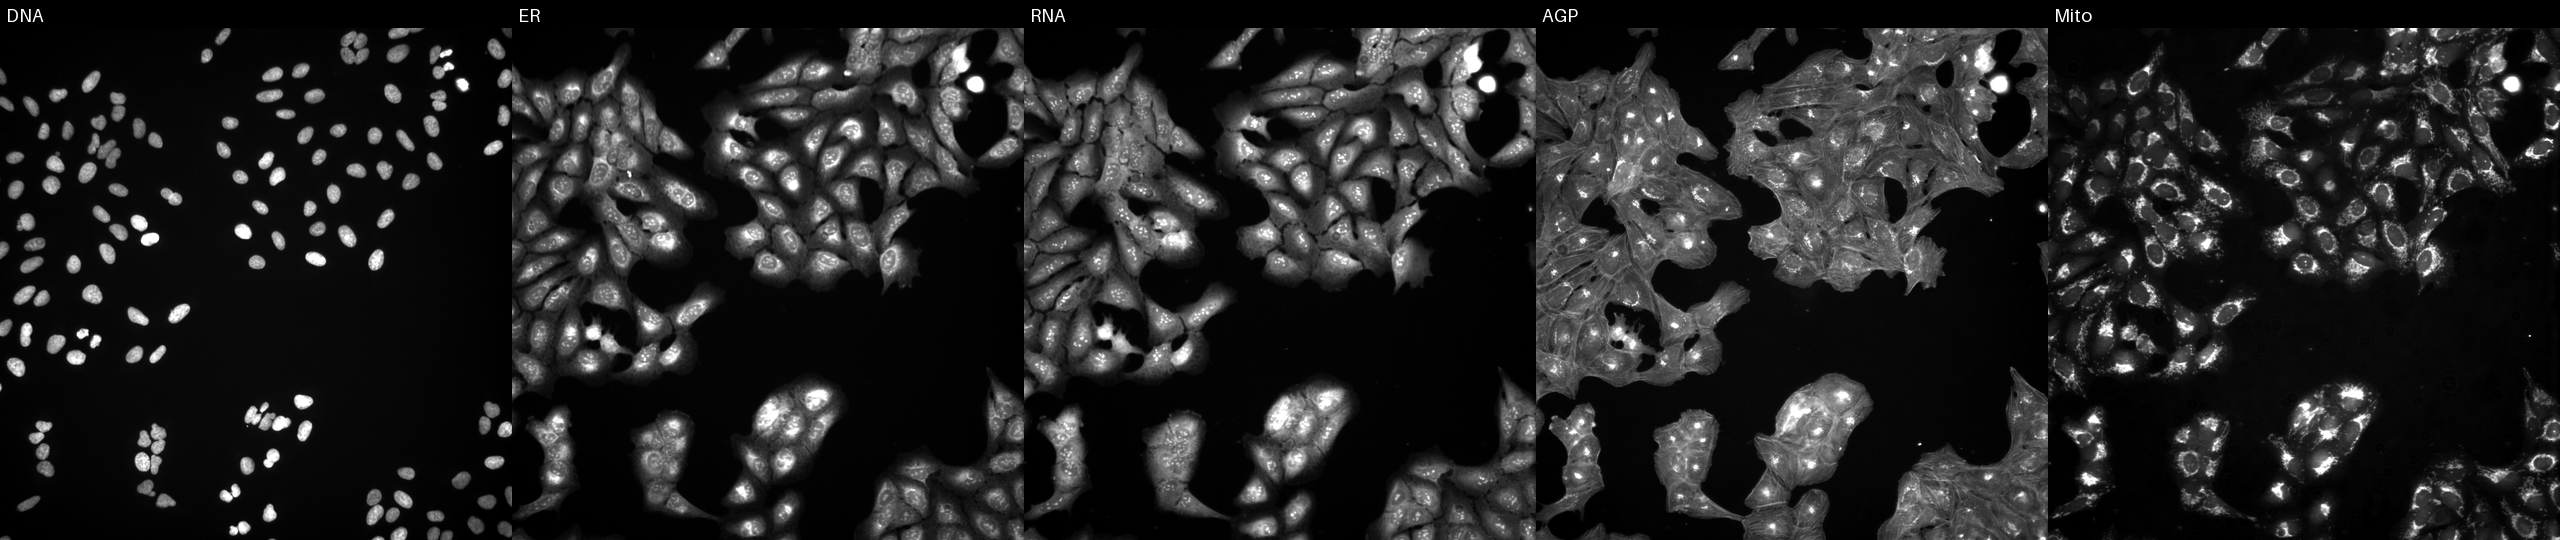
U2OS cells, Cell Painting assay, exposed to a small-molecule compound (InChIKey BCGKTEXSJLLAES-UHFFFAOYSA-N). From left to right: Hoechst 33342, concanavalin A, SYTO 14, phalloidin and WGA, MitoTracker. Each panel is percentile-stretched 16-bit fluorescence. Source 3, plate BR5867a3, well O20.